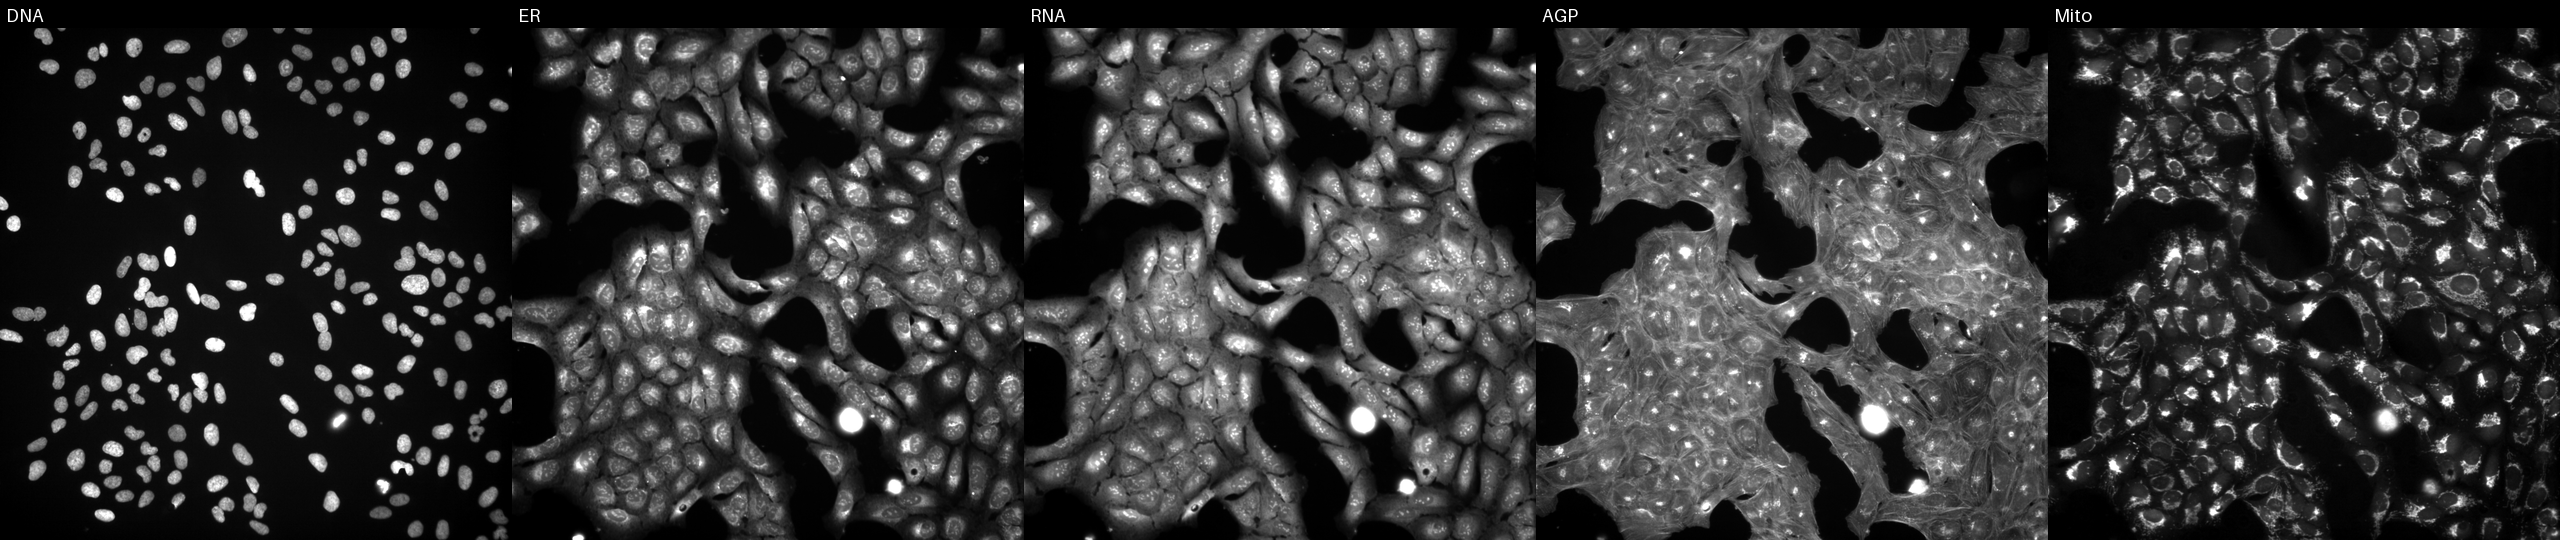
This image strip shows the five Cell Painting channels for a single field of U2OS cells treated with DMSO vehicle only (negative control). Panels show, left to right, DNA, ER, RNA, AGP, and Mito. Source 3, plate JCPQC053, well J12.